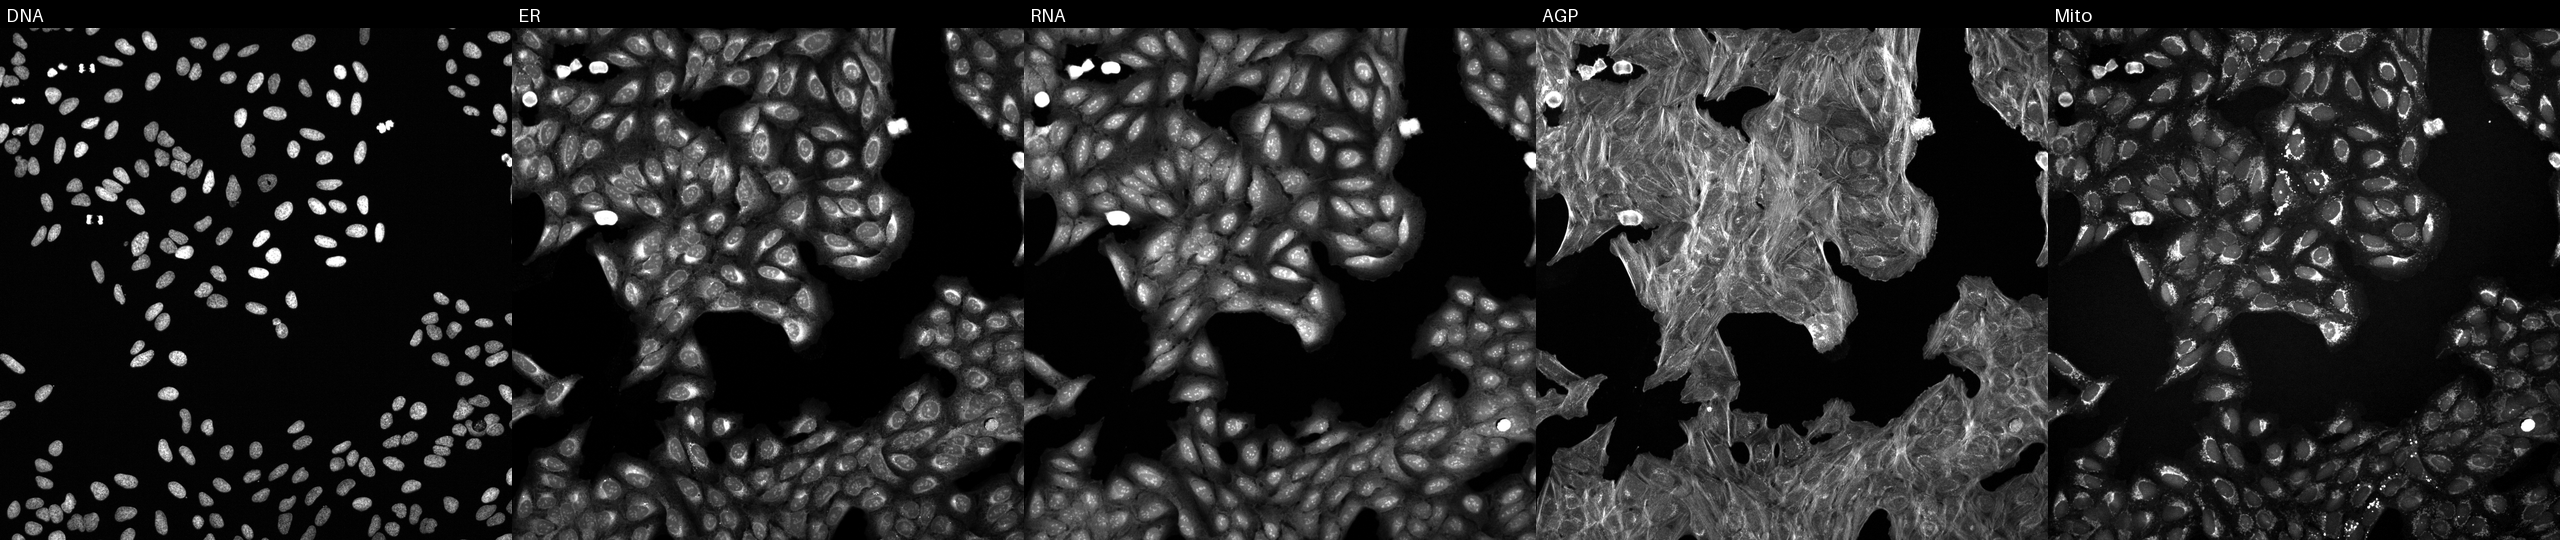
Channels (left→right): Hoechst 33342, concanavalin A, SYTO 14, phalloidin and WGA, MitoTracker. U2OS osteosarcoma cells treated with a small-molecule compound (InChIKey KRKKGVYAUHISMJ-UHFFFAOYSA-N). Cell Painting assay, JUMP-CP dataset. Source 6, plate 110000293082, well D14.